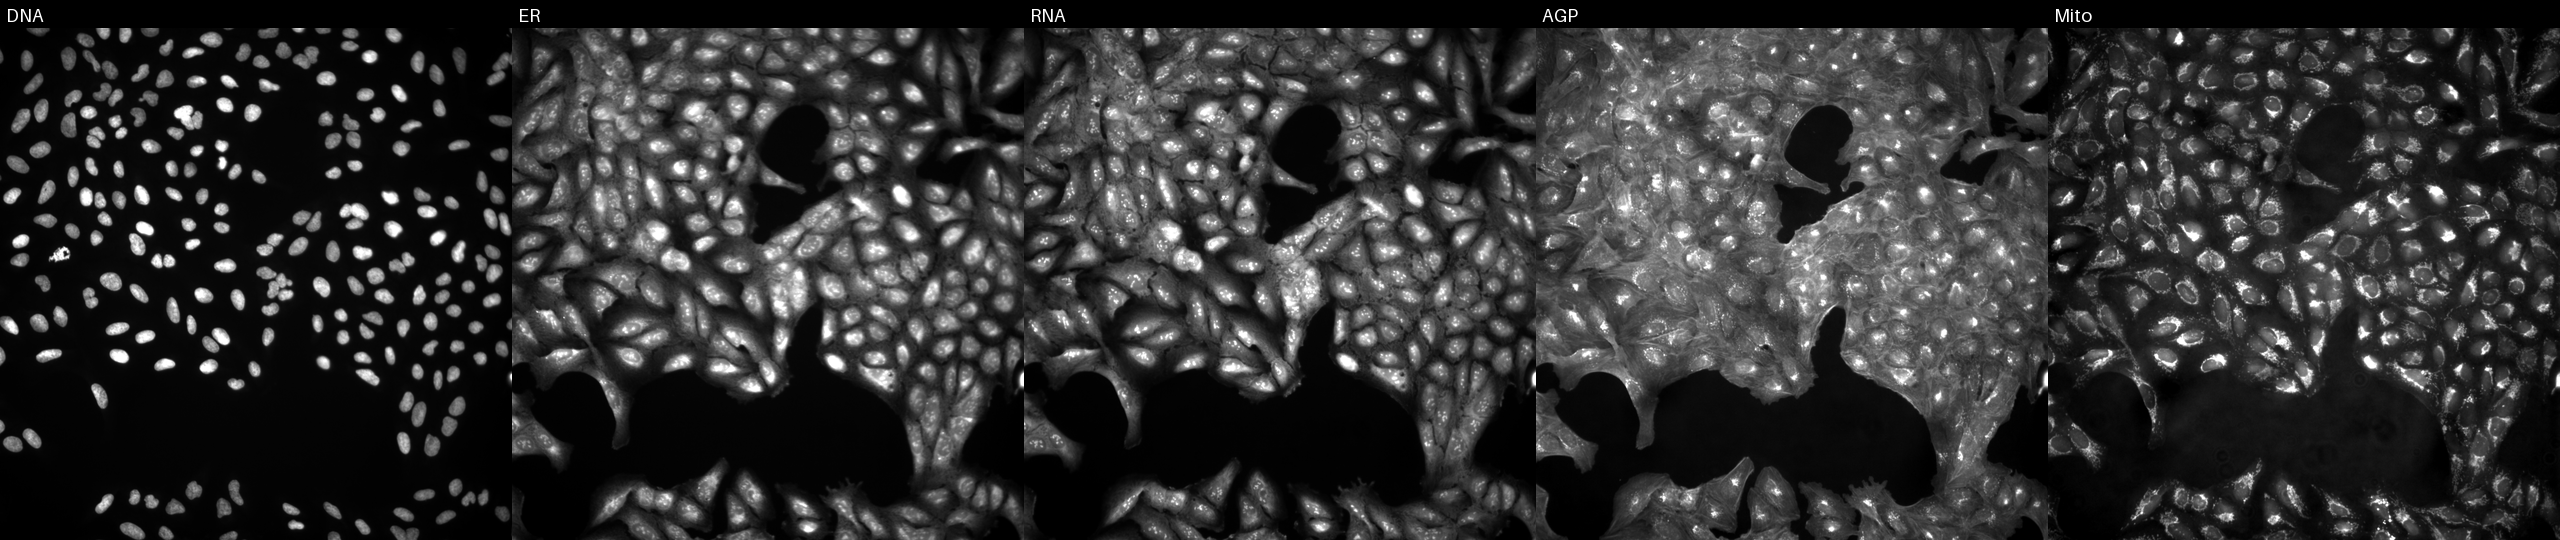
JUMP Cell Painting — ORF plate. U2OS cells untreated (empty-well control). The five panels, left to right, show Hoechst 33342, concanavalin A, SYTO 14, phalloidin and WGA, MitoTracker. Source 4, plate BR00123946, well B19.